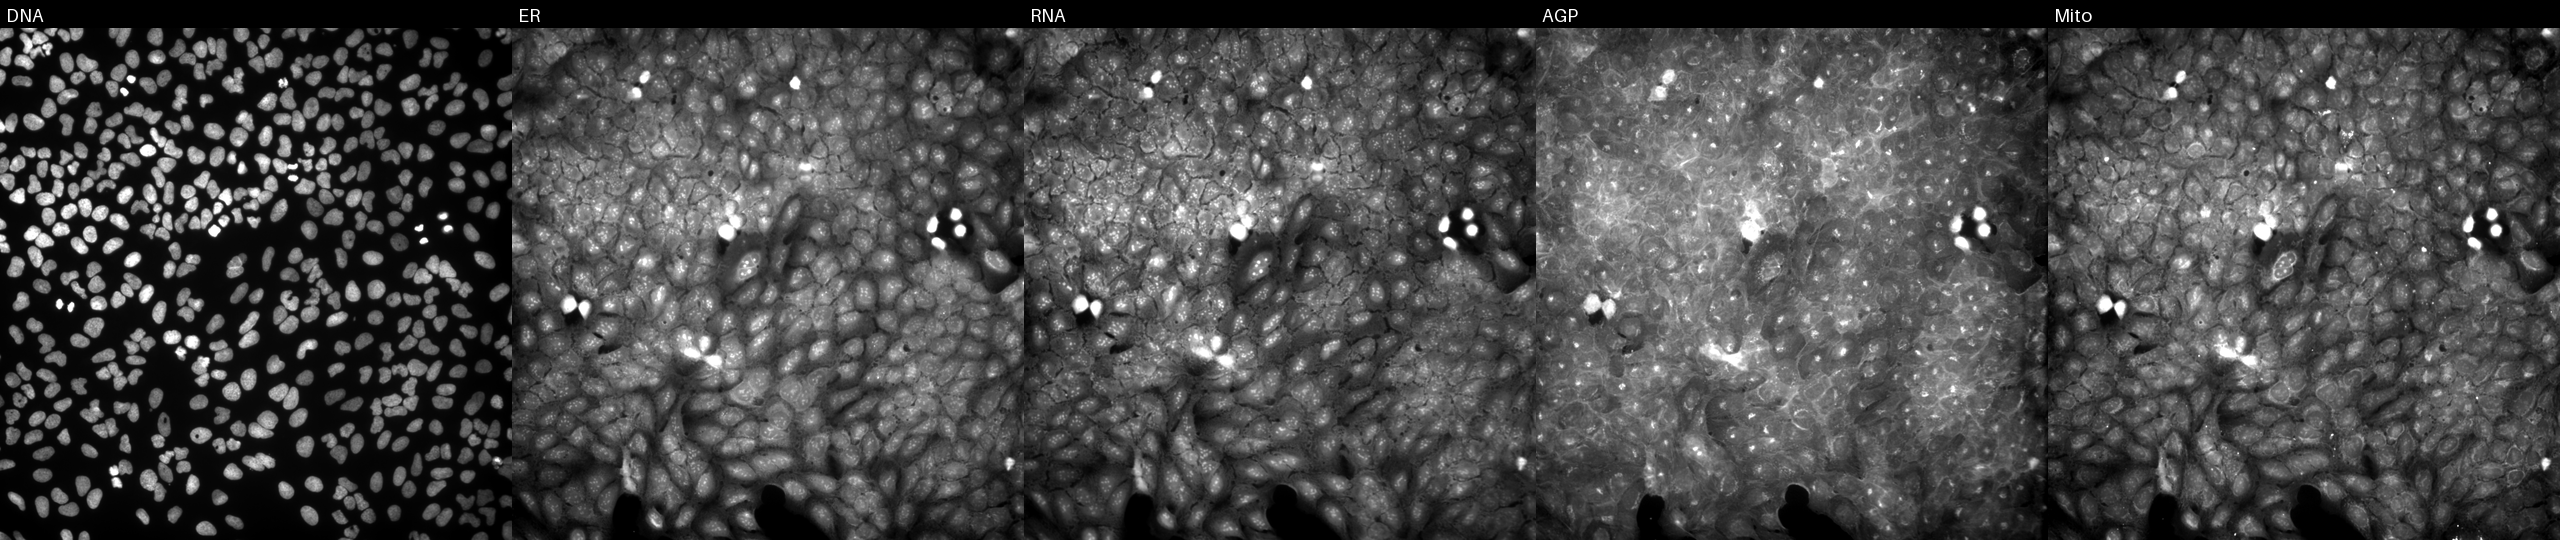
U2OS cells, Cell Painting assay, exposed to a small-molecule compound (JUMP id JCP2022_013181). Channels (left→right): DNA, ER, RNA, AGP, and Mito. Each panel is percentile-stretched 16-bit fluorescence.